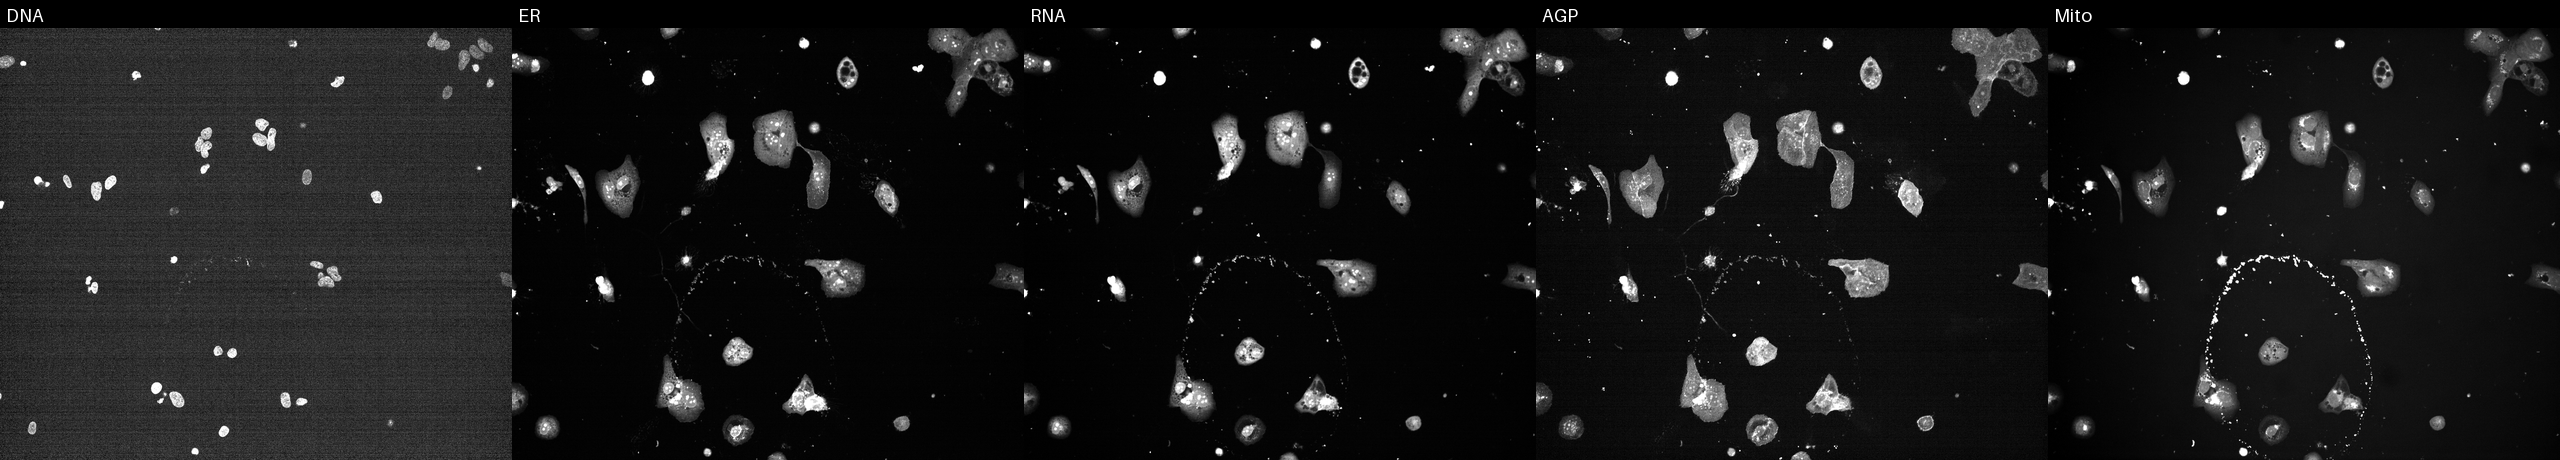
JUMP Cell Painting — TARGET2 plate. U2OS cells perturbed with a small-molecule compound (InChIKey MNYJJHBAEYKXEG-UHFFFAOYSA-N) [SMILES: C(#Cc1nc2ncccc2nc1OCCN1CCCC1)c1ccccc1] (JUMP id JCP2022_055397). From left to right: DNA, ER, RNA, AGP, and Mito.